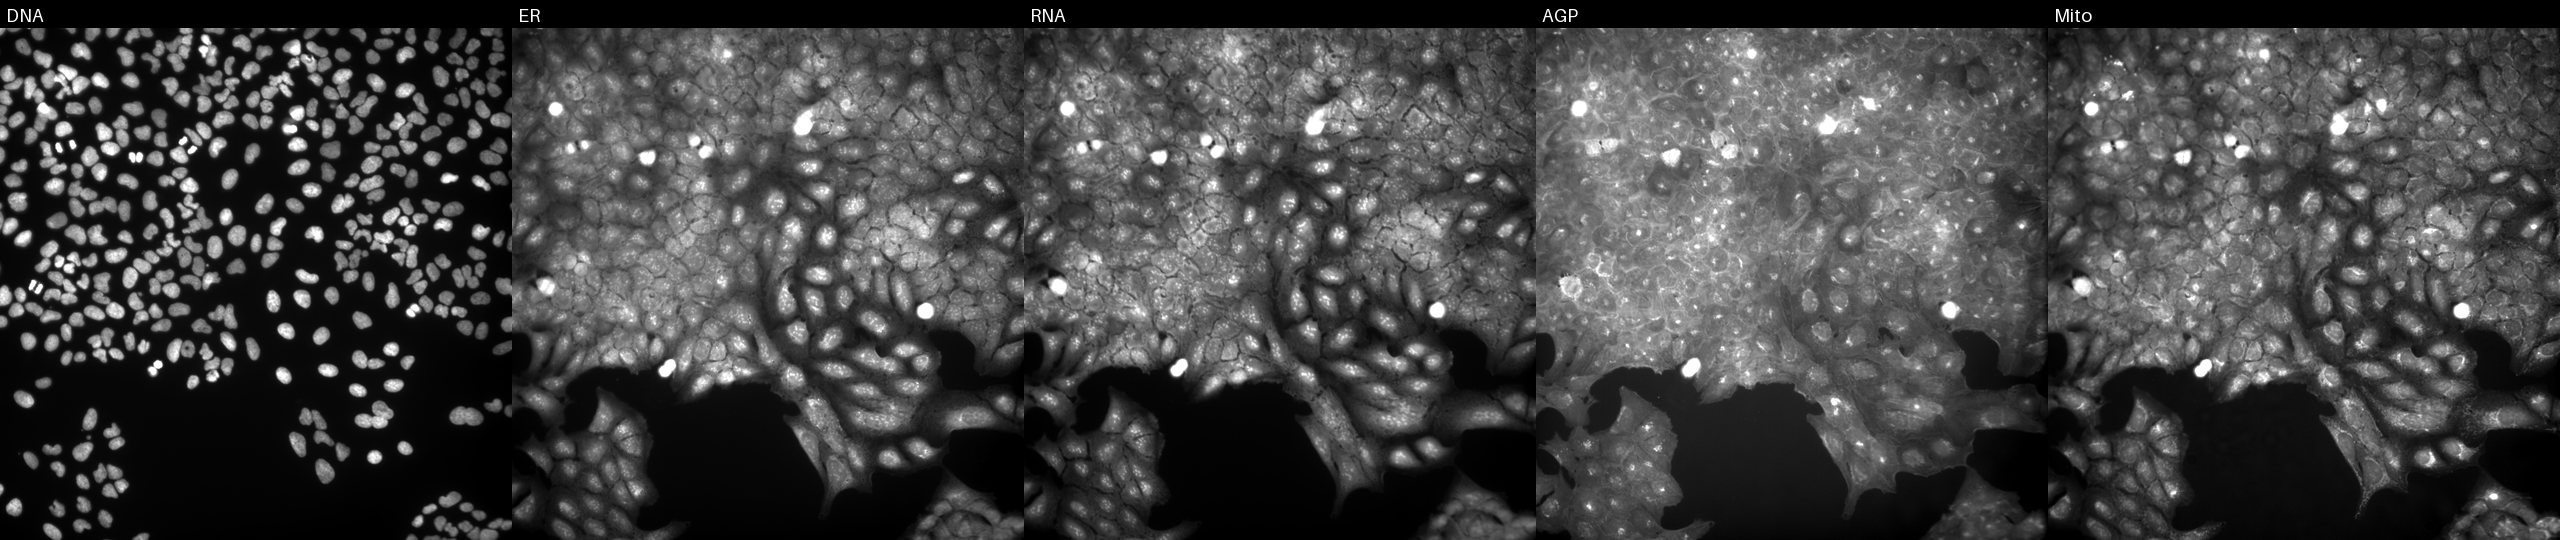
U2OS cells, Cell Painting assay, perturbed with a small-molecule compound (InChIKey DGJLQBLHBYYACA-UHFFFAOYSA-N) (JUMP id JCP2022_015760). From left to right: Hoechst 33342, concanavalin A, SYTO 14, phalloidin and WGA, MitoTracker. Each panel is percentile-stretched 16-bit fluorescence.